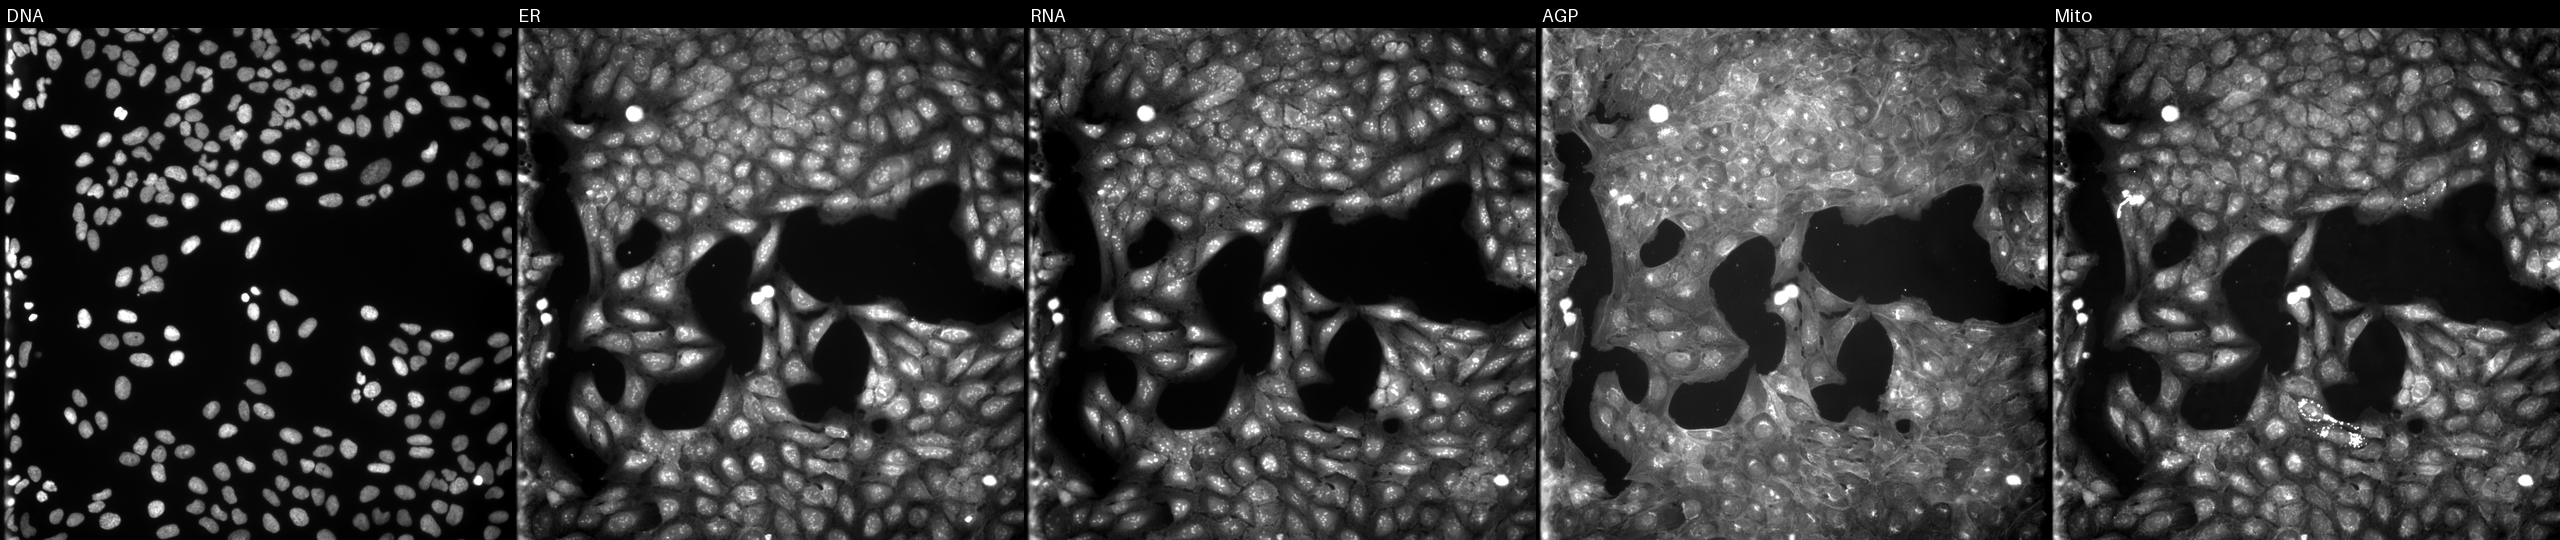
Channels (left→right): DNA (nuclei); ER (endoplasmic reticulum); RNA (nucleoli and cytoplasmic RNA); AGP (actin cytoskeleton, Golgi, and plasma membrane); Mito (mitochondria). U2OS osteosarcoma cells perturbed with a small-molecule compound (InChIKey WCPNFCSIAGPKCD-UHFFFAOYSA-N) (JUMP id JCP2022_097895). Cell Painting assay, JUMP-CP dataset.